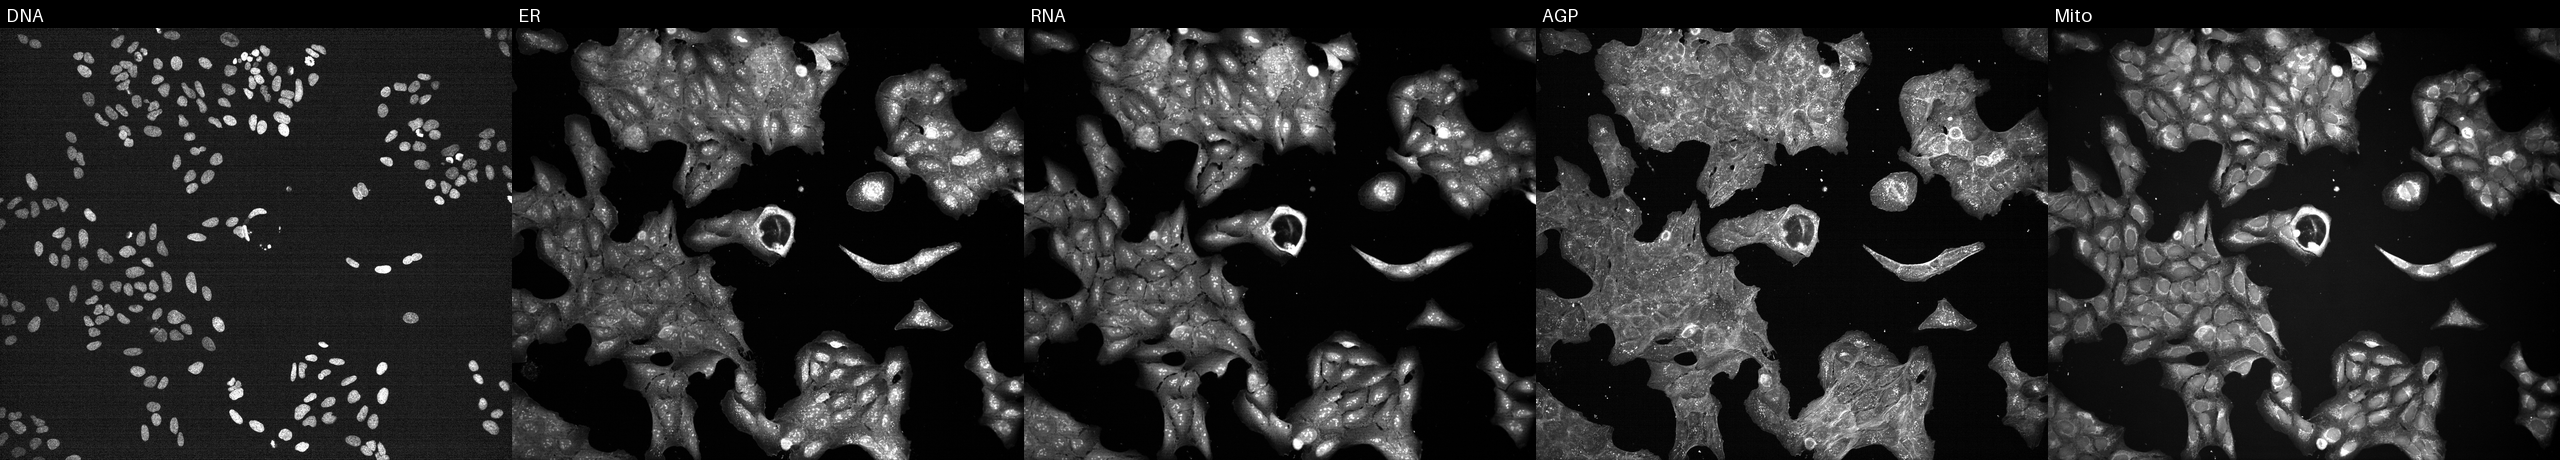
Five-channel Cell Painting image of U2OS cells treated with a small-molecule compound (InChIKey DHMTURDWPRKSOA-UHFFFAOYSA-N). Channels (left→right): DNA, ER, RNA, AGP, and Mito.